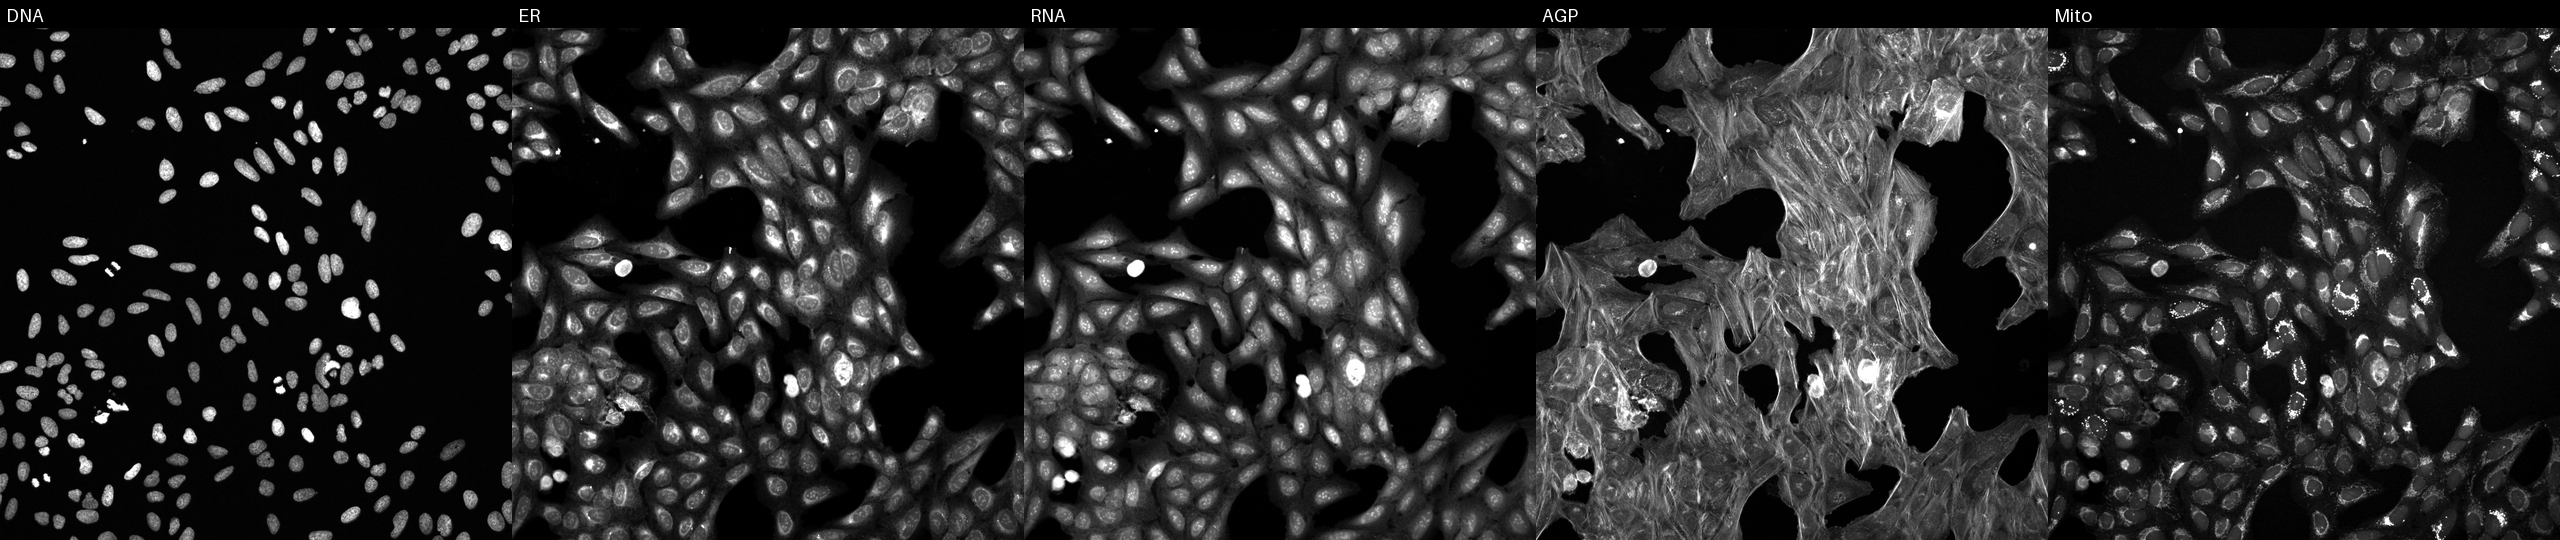
Channels (left→right): DNA, ER, RNA, AGP, and Mito. U2OS osteosarcoma cells exposed to a small-molecule compound (JUMP id JCP2022_058363). Cell Painting assay, JUMP-CP dataset.